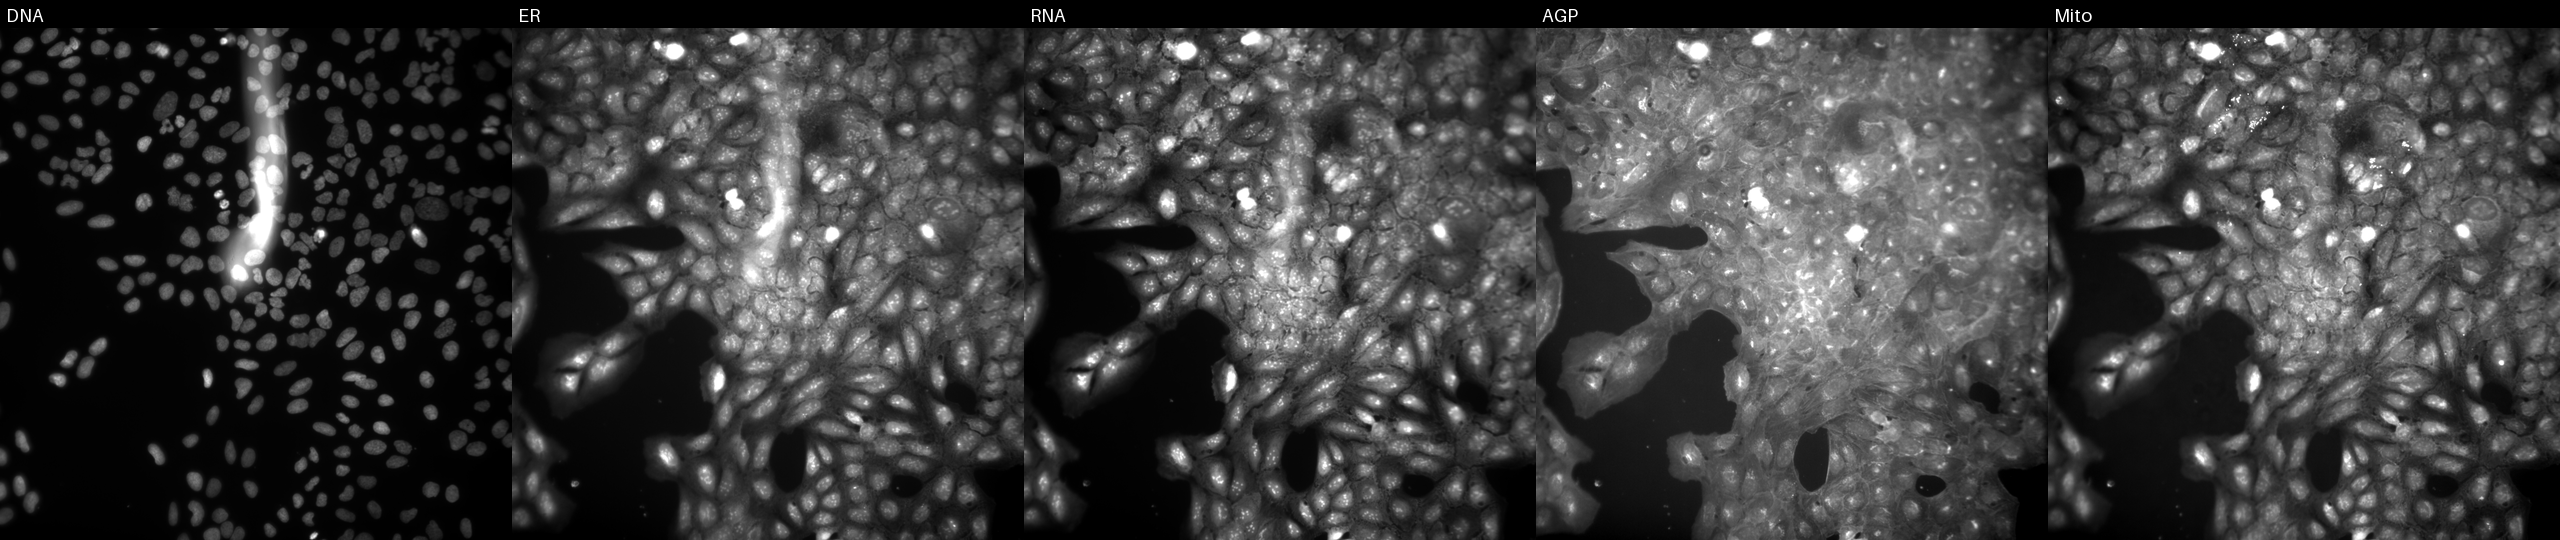
JUMP Cell Painting — COMPOUND plate. U2OS cells treated with DMSO vehicle only (negative control). From left to right: DNA (nuclei); ER (endoplasmic reticulum); RNA (nucleoli and cytoplasmic RNA); AGP (actin cytoskeleton, Golgi, and plasma membrane); Mito (mitochondria).